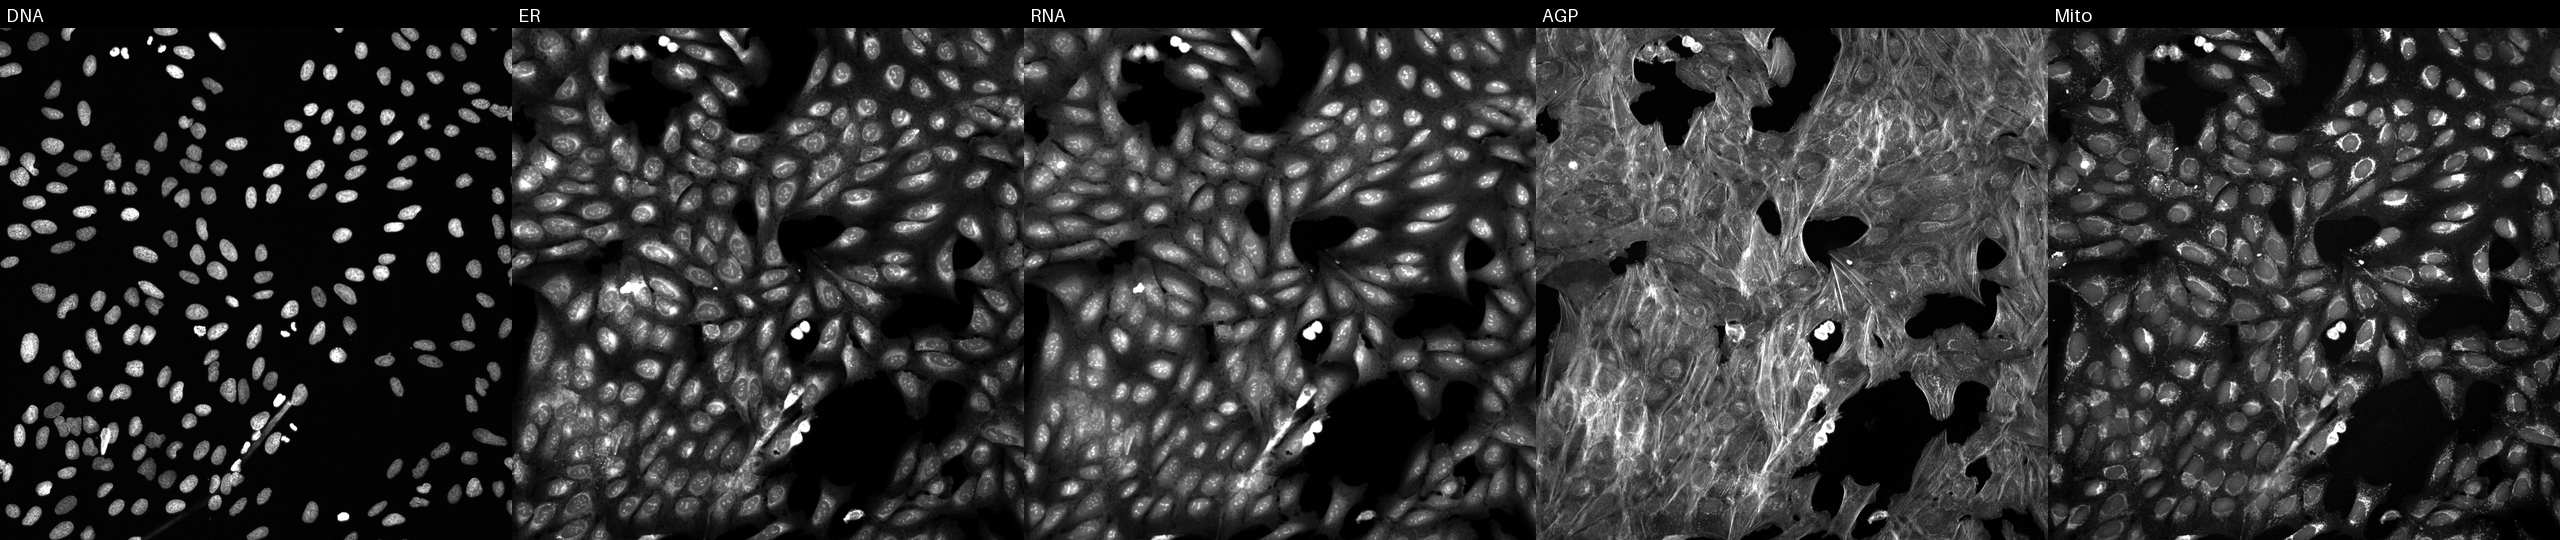
Five-channel Cell Painting image of U2OS cells exposed to DMSO alone as a negative control (JUMP id JCP2022_033924). Panels show, left to right, Hoechst 33342, concanavalin A, SYTO 14, phalloidin and WGA, MitoTracker.